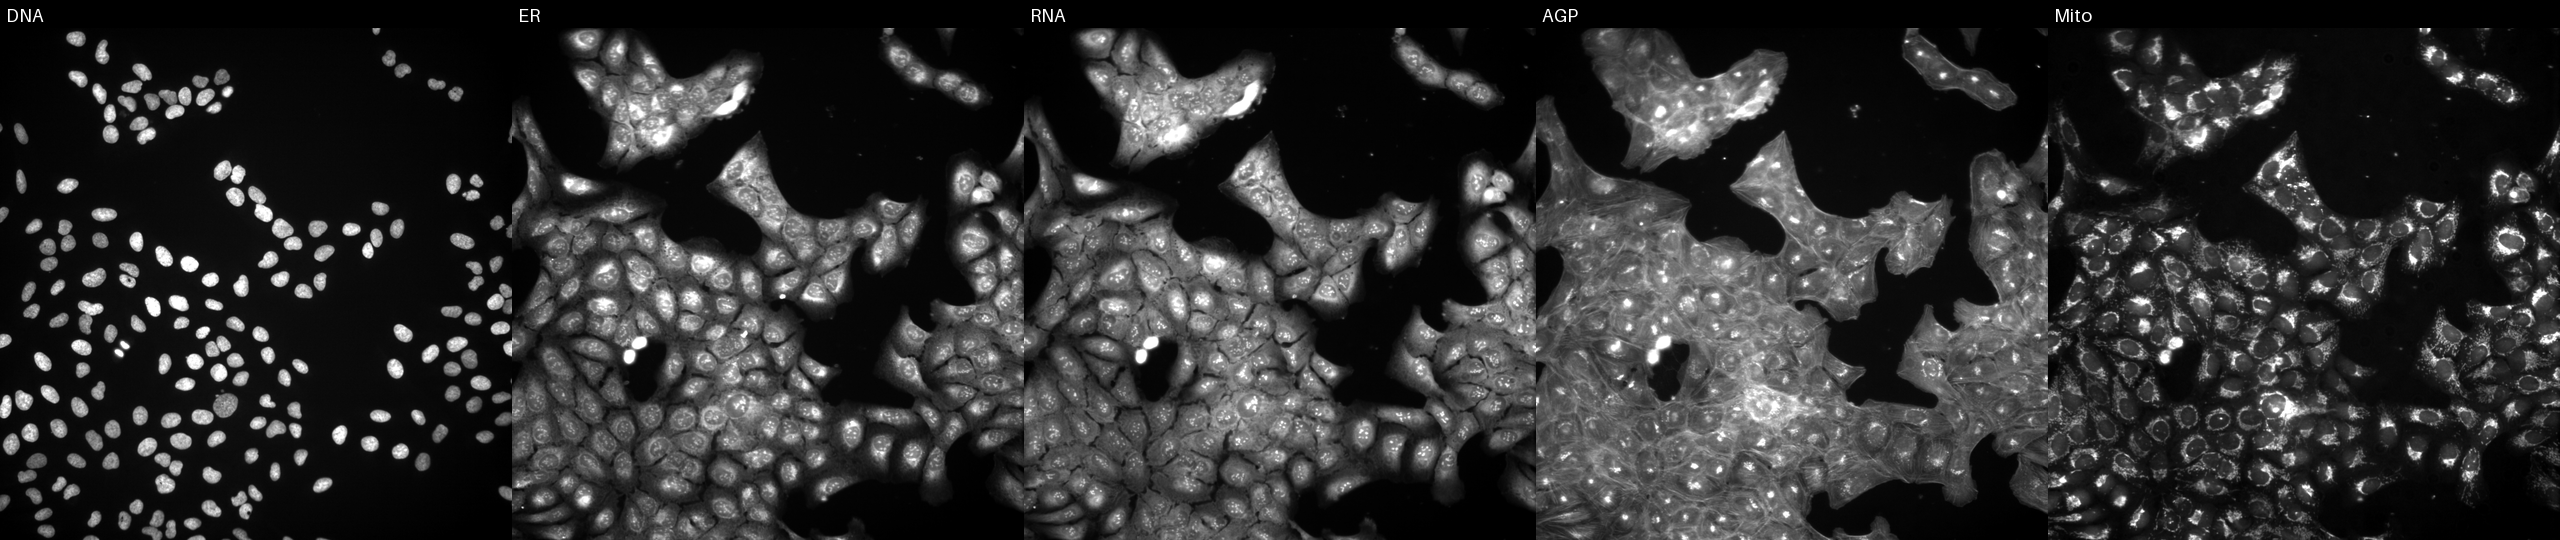
Five-channel Cell Painting image of U2OS cells exposed to a small-molecule compound (InChIKey DUKQPWDVIZDABV-UHFFFAOYSA-N). Panels show, left to right, Hoechst 33342, concanavalin A, SYTO 14, phalloidin and WGA, MitoTracker.